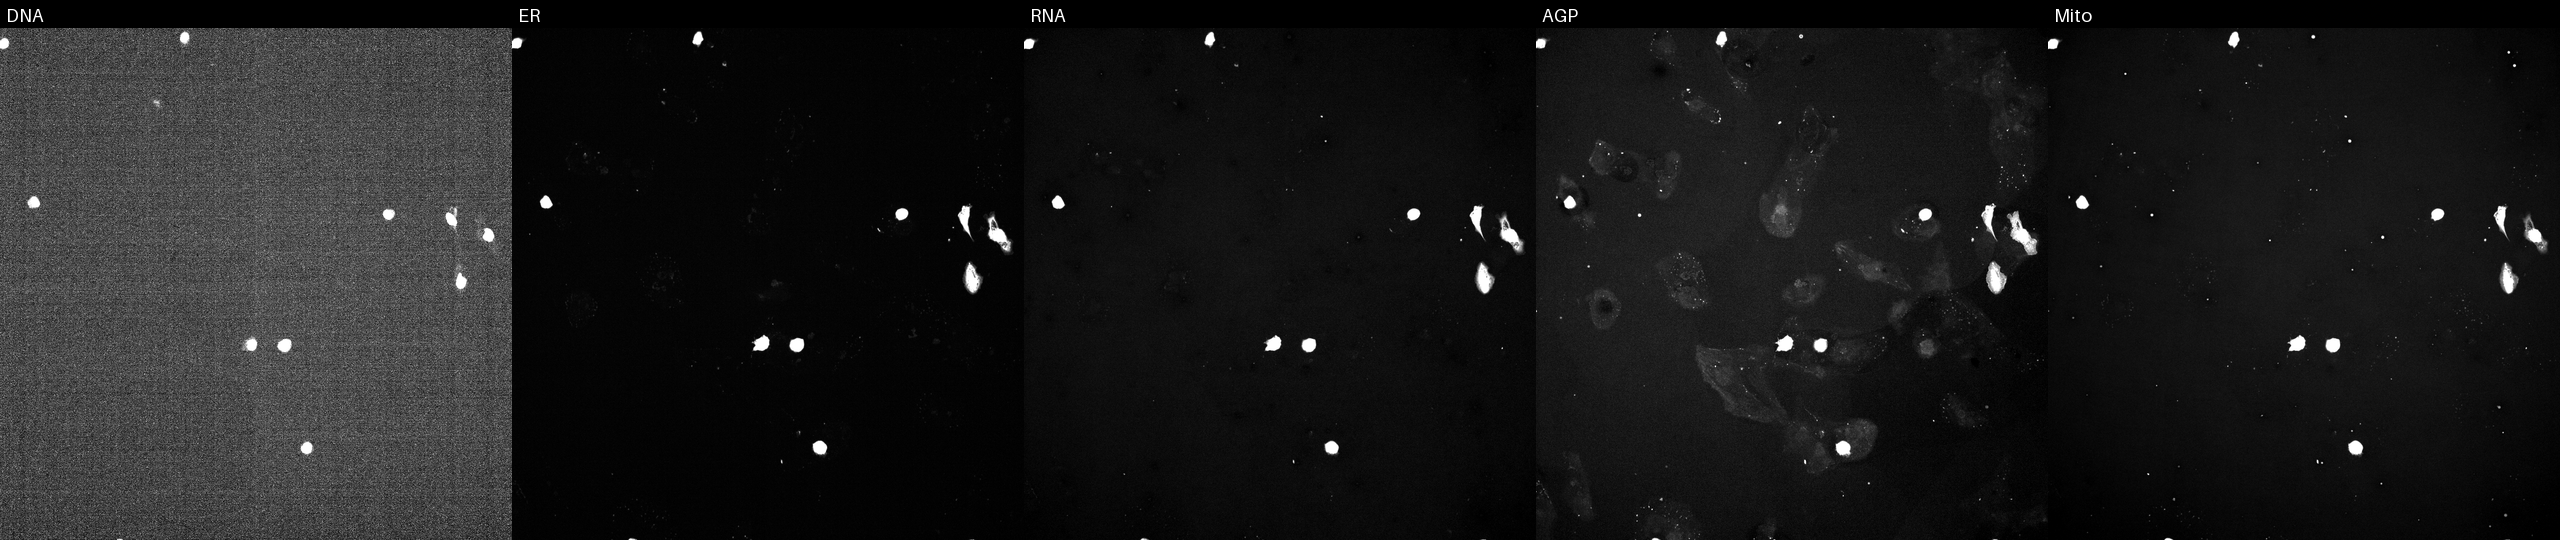
This image strip shows the five Cell Painting channels for a single field of U2OS cells treated with a small-molecule compound (InChIKey NQQBNZBOOHHVQP-UHFFFAOYSA-N). Channels (left→right): Hoechst 33342, concanavalin A, SYTO 14, phalloidin and WGA, MitoTracker.